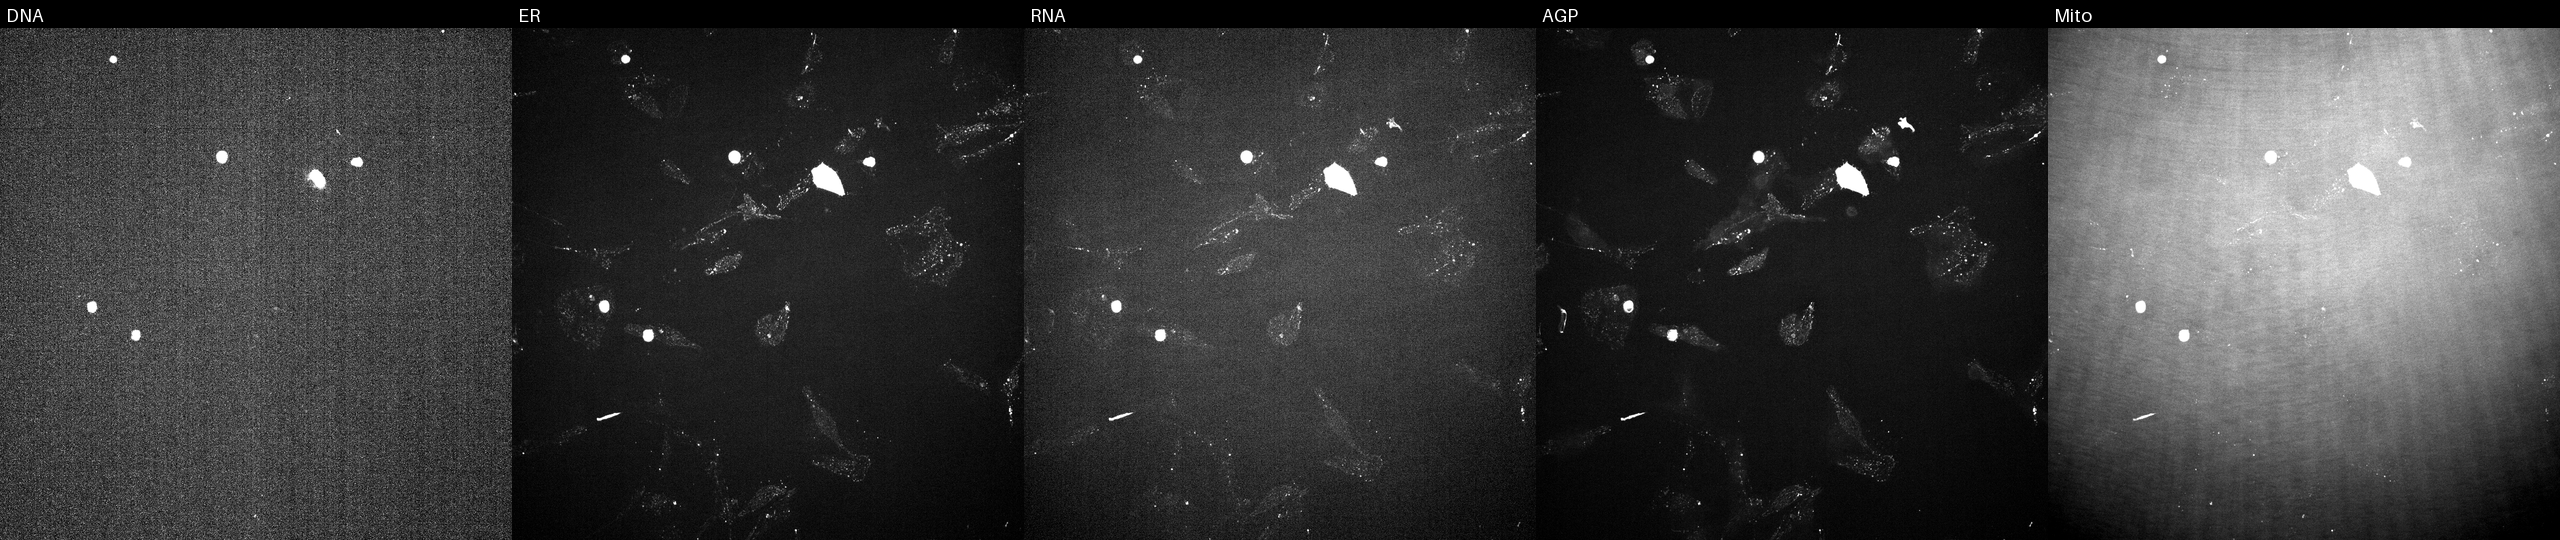
JUMP Cell Painting — TARGET2 plate. U2OS cells perturbed with a small-molecule compound (InChIKey SOOPLNPQGWJZHY-UHFFFAOYSA-N) [SMILES: CCC1=NC(=O)C2CSSCCC=CC(CC(=O)NC(C(C)C)C(=O)N2)OC(=O)C(C(C)C)NC1=O] (JUMP id JCP2022_084606). Panels show, left to right, DNA, ER, RNA, AGP, and Mito.